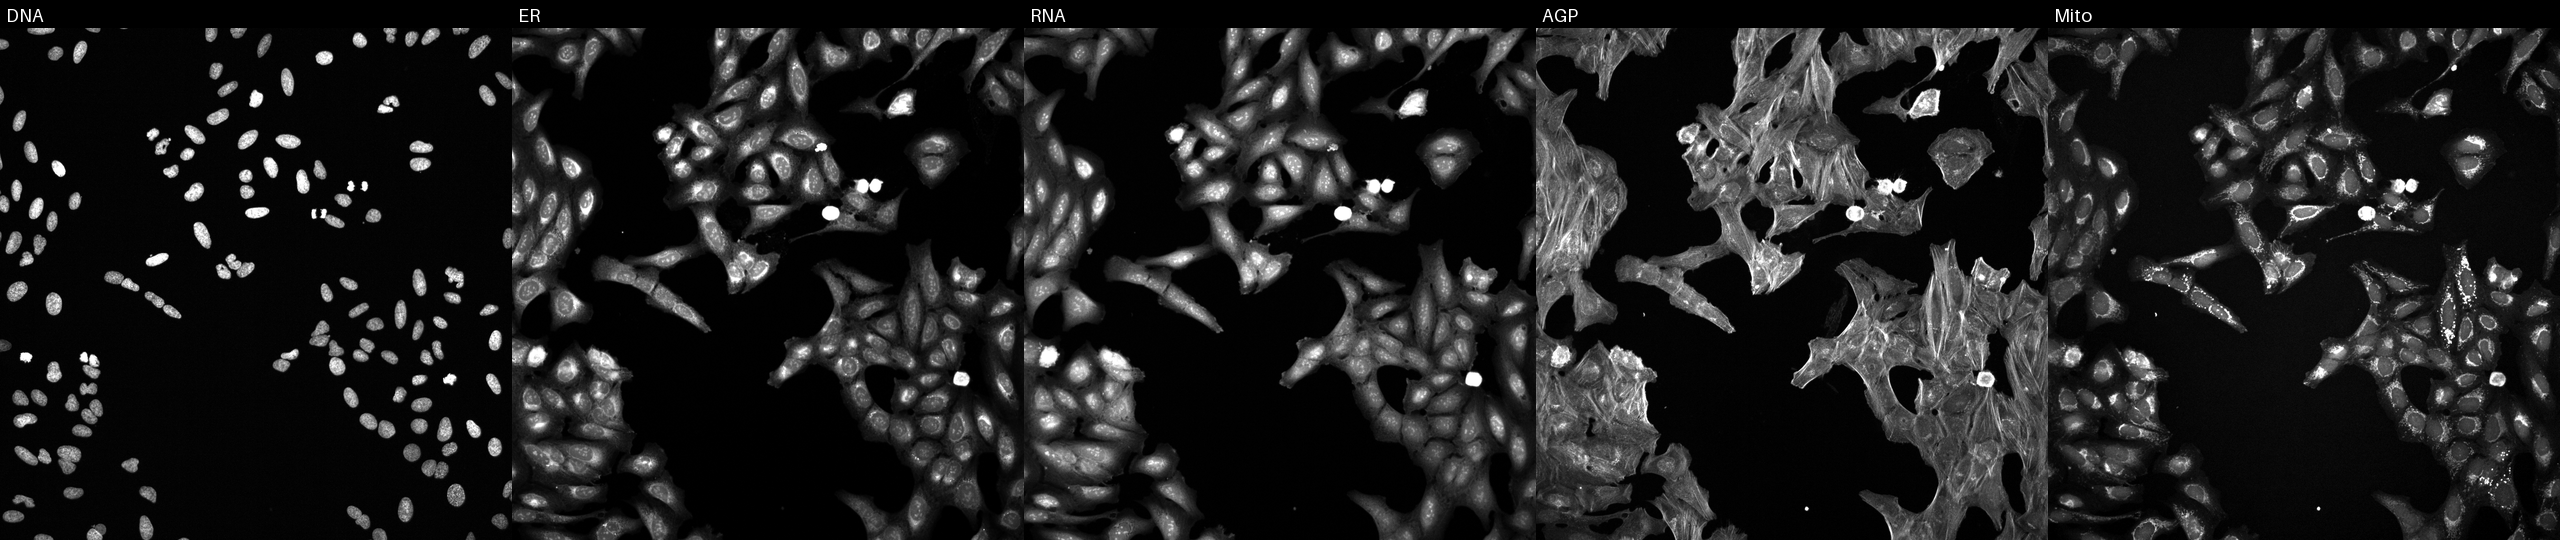
From left to right: Hoechst 33342, concanavalin A, SYTO 14, phalloidin and WGA, MitoTracker. U2OS osteosarcoma cells exposed to a small-molecule compound (InChIKey PYNXFZCZUAOOQC-UHFFFAOYSA-N). Cell Painting assay, JUMP-CP dataset.